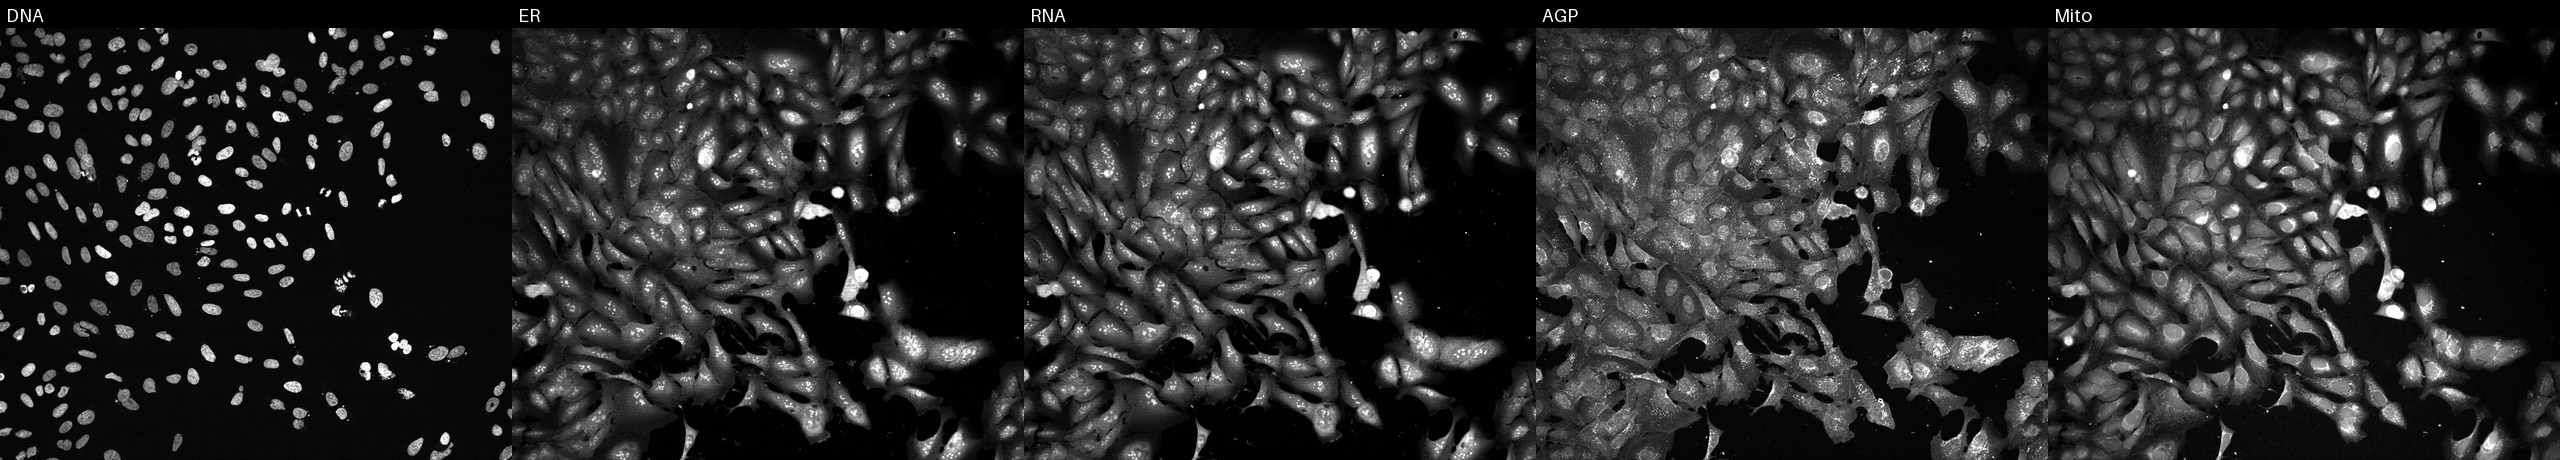
U2OS cells, Cell Painting assay, CRISPR-edited to disrupt AGL (JUMP id JCP2022_800307). Panels show, left to right, DNA, ER, RNA, AGP, and Mito. Each panel is percentile-stretched 16-bit fluorescence. Source 13, plate CP-CC9-R1-02, well K03.